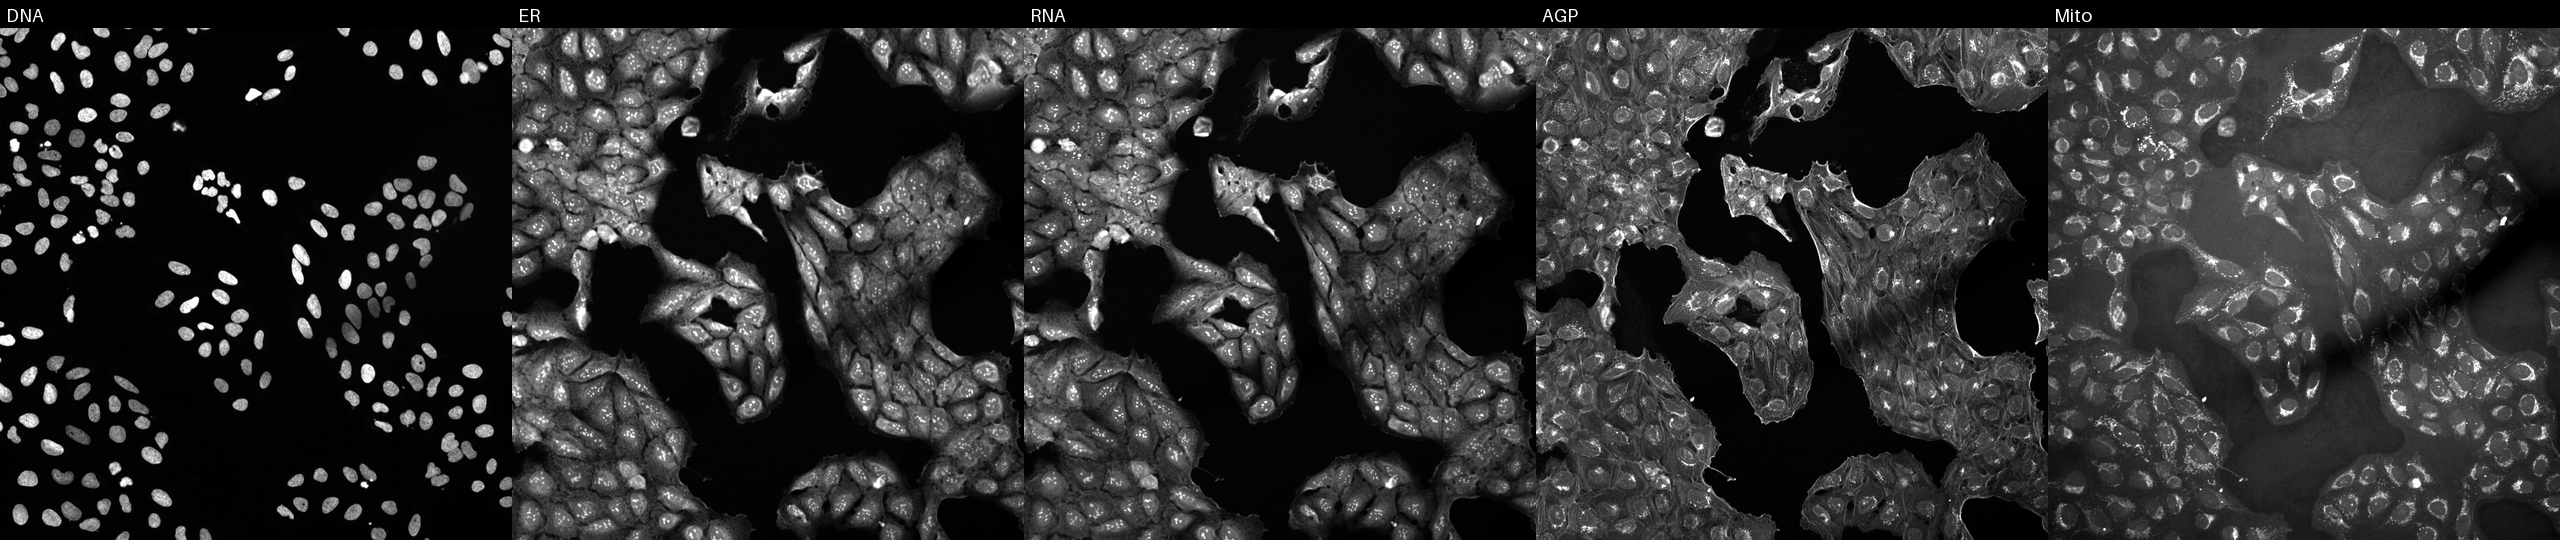
Channels (left→right): Hoechst 33342, concanavalin A, SYTO 14, phalloidin and WGA, MitoTracker. U2OS osteosarcoma cells in an empty control well (no perturbation) (JUMP id JCP2022_999999). Cell Painting assay, JUMP-CP dataset. Source 10, plate Dest210531-152149, well A13.